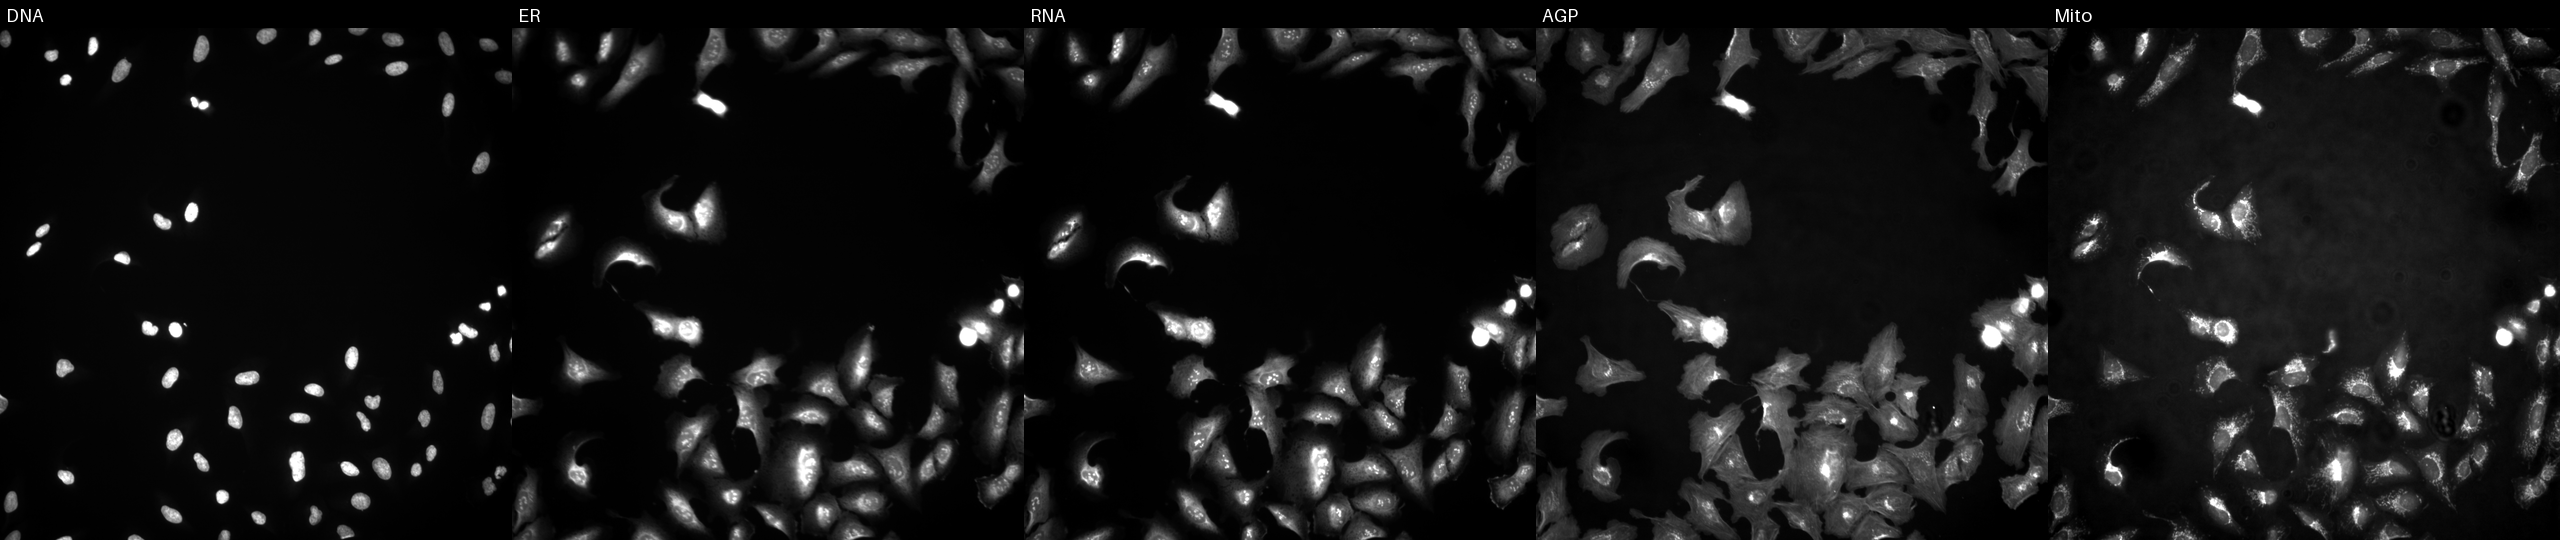
JUMP Cell Painting — ORF plate. U2OS cells with ORM1 overexpressed (ORF). The five panels, left to right, show DNA (nuclei); ER (endoplasmic reticulum); RNA (nucleoli and cytoplasmic RNA); AGP (actin cytoskeleton, Golgi, and plasma membrane); Mito (mitochondria).